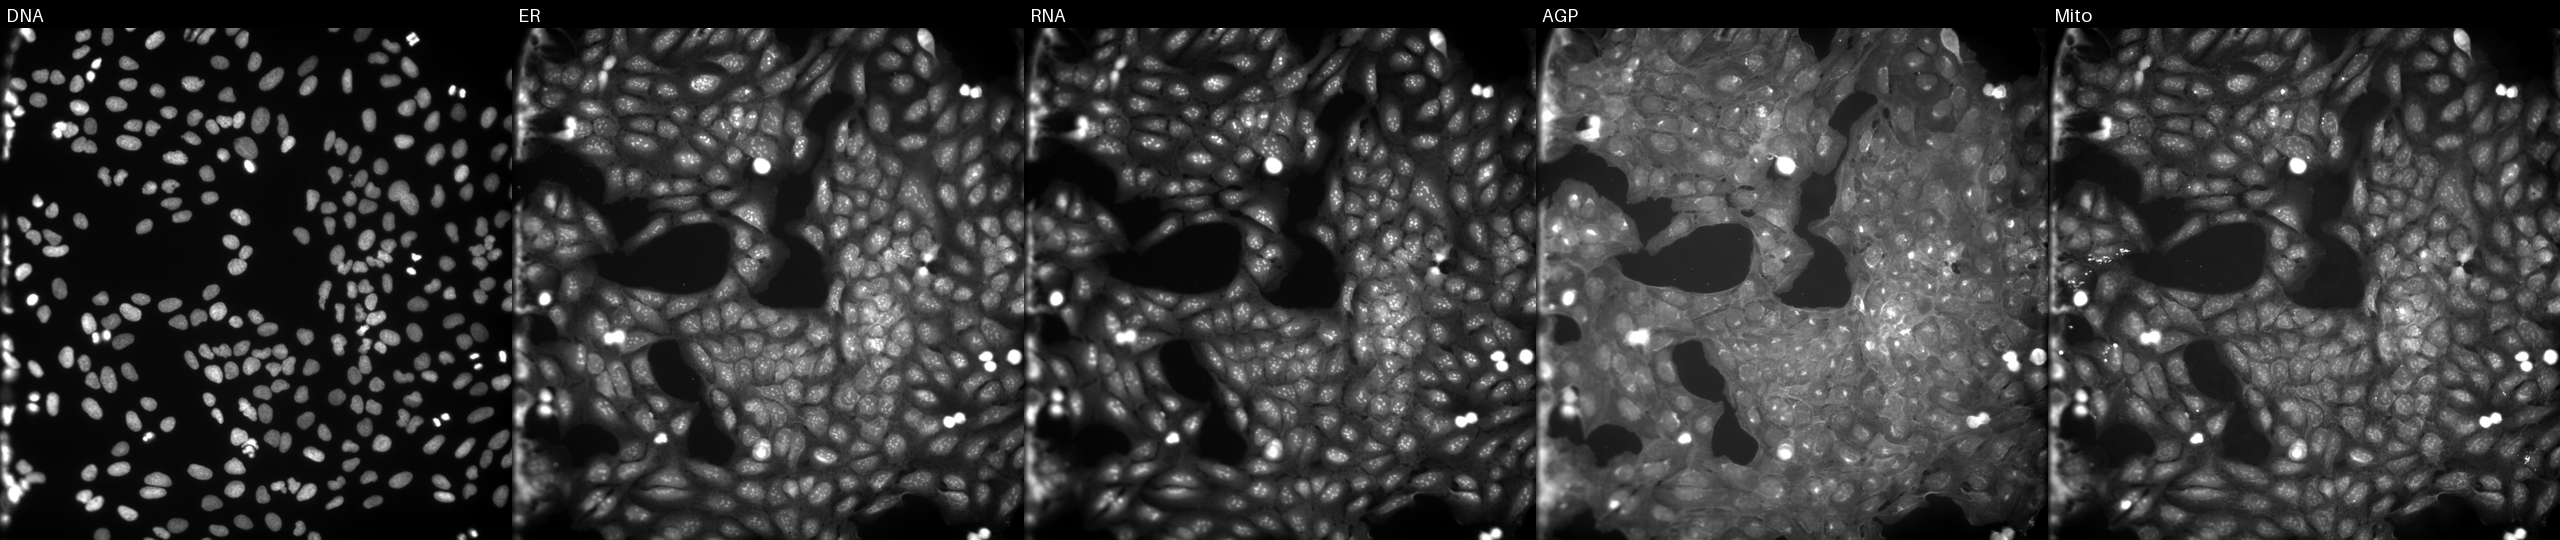
U2OS cells, Cell Painting assay, treated with TC-S-7004 (positive-control compound) (JUMP id JCP2022_012818). The five panels, left to right, show DNA, ER, RNA, AGP, and Mito. Each panel is percentile-stretched 16-bit fluorescence.